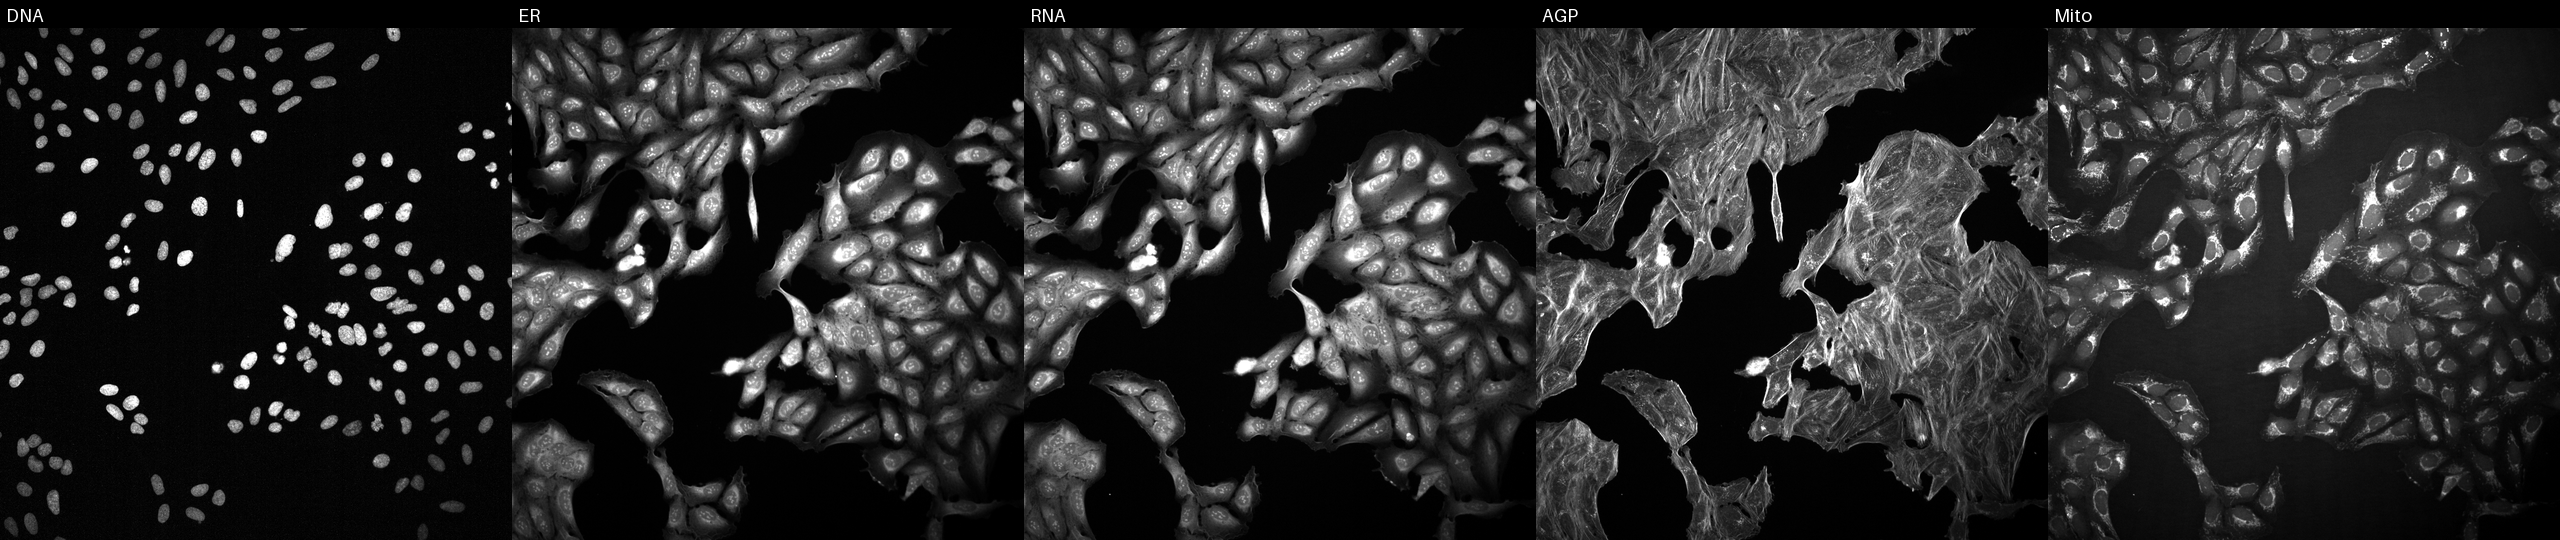
U2OS cells, Cell Painting assay, exposed to a small-molecule compound (InChIKey NTGMYZLNHRENOP-UHFFFAOYSA-N) [SMILES: O=C(N=c1cc[nH]c(-c2ccncc2)n1)C1CC1] (JUMP id JCP2022_061233). The five panels, left to right, show DNA (nuclei); ER (endoplasmic reticulum); RNA (nucleoli and cytoplasmic RNA); AGP (actin cytoskeleton, Golgi, and plasma membrane); Mito (mitochondria). Each panel is percentile-stretched 16-bit fluorescence. Source 2, plate 1053601763, well M20.